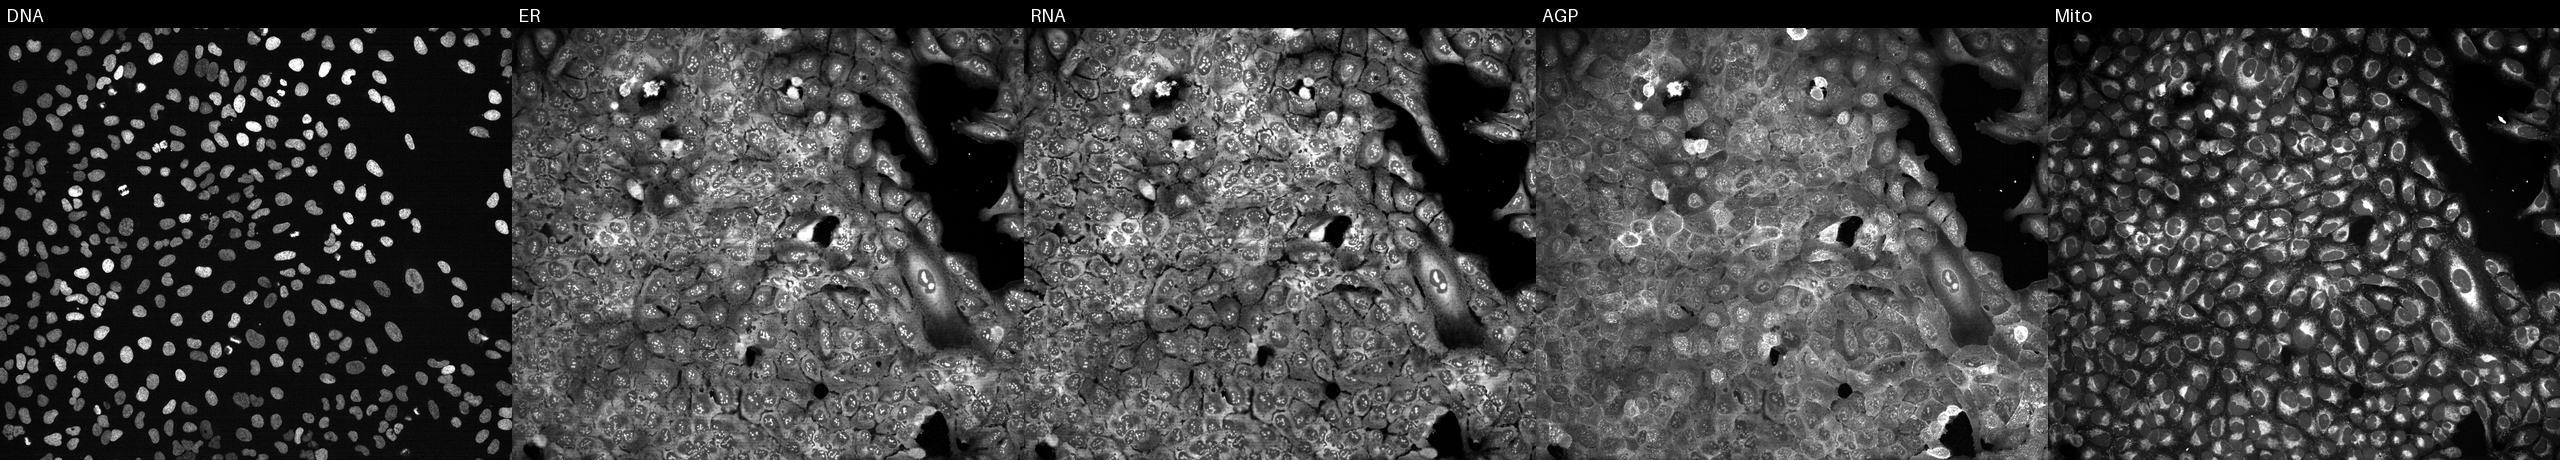
JUMP Cell Painting — CRISPR plate. U2OS cells CRISPR-edited to disrupt PITPNM1 (JUMP id JCP2022_805184). Panels show, left to right, DNA (nuclei); ER (endoplasmic reticulum); RNA (nucleoli and cytoplasmic RNA); AGP (actin cytoskeleton, Golgi, and plasma membrane); Mito (mitochondria). Source 13, plate CP-CC9-R4-04, well I09.